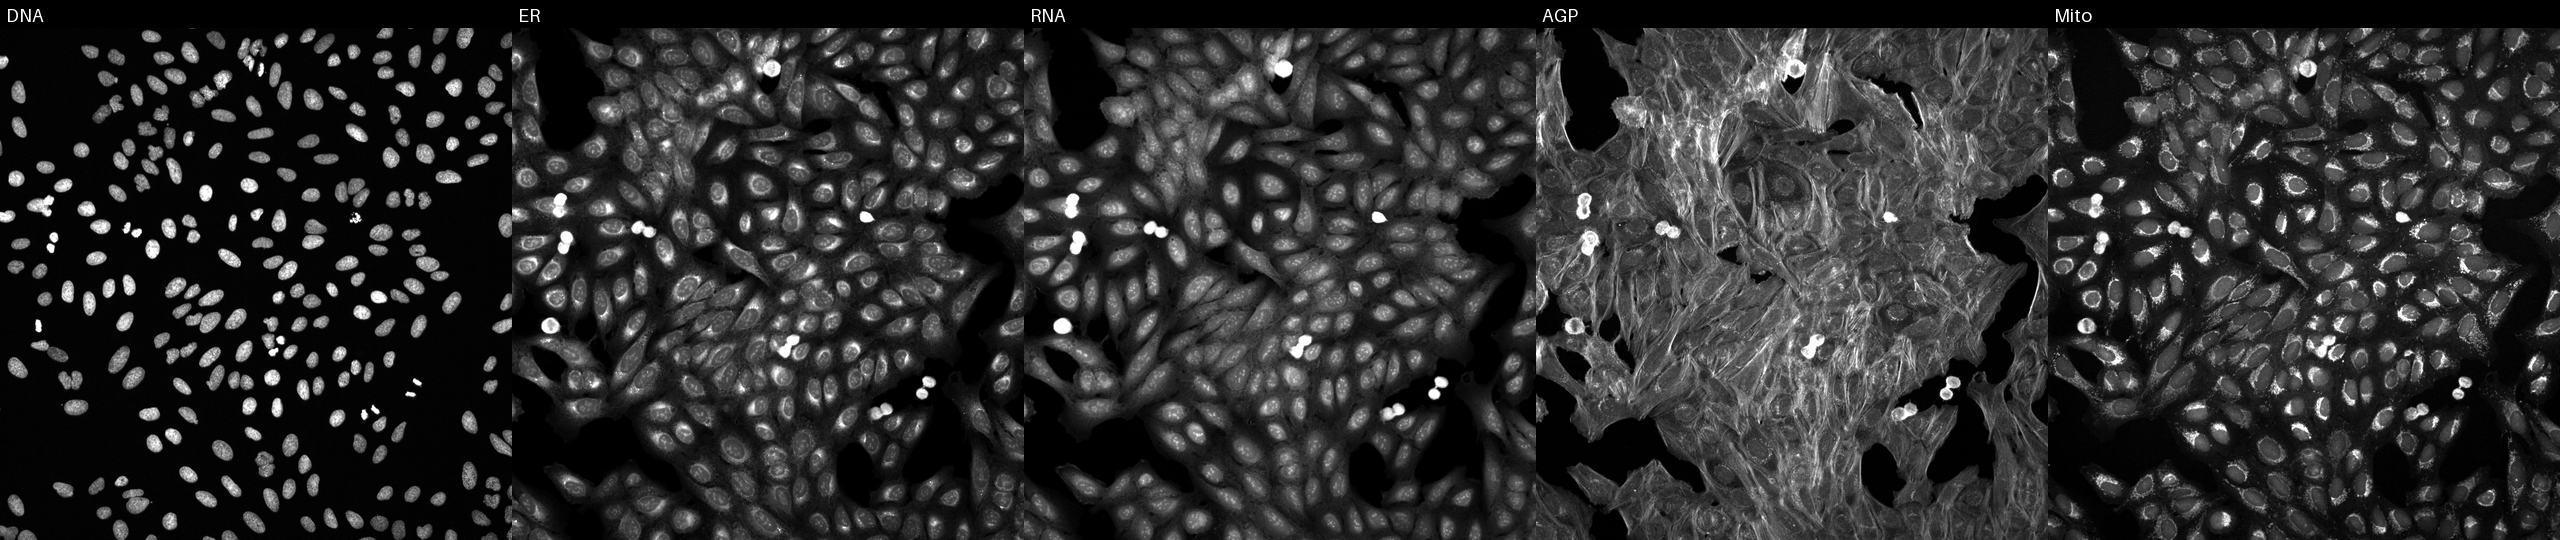
U2OS cells, Cell Painting assay, treated with DMSO vehicle only (negative control) (JUMP id JCP2022_033924). From left to right: Hoechst 33342, concanavalin A, SYTO 14, phalloidin and WGA, MitoTracker. Each panel is percentile-stretched 16-bit fluorescence. Source 6, plate 110000293093, well C17.